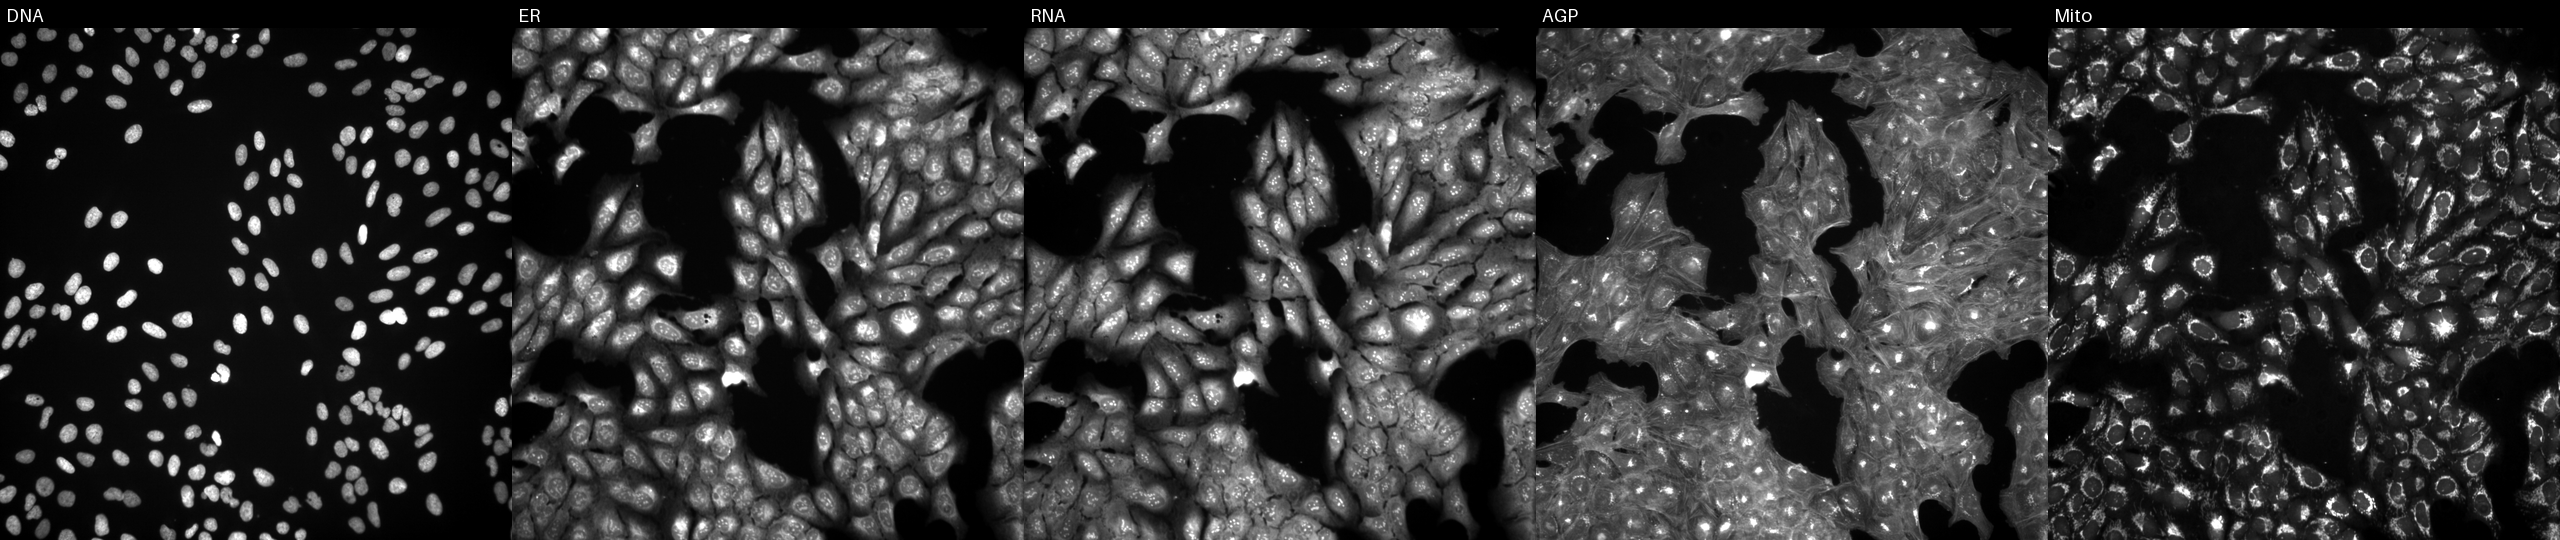
JUMP Cell Painting — COMPOUND plate. U2OS cells perturbed with a small-molecule compound (InChIKey DKPVHJHAZVHPBI-UHFFFAOYSA-N) [SMILES: N#Cc1ccccc1Sc1ccccc1C(=O)OCc1nnc(-c2ccccc2)o1]. Panels show, left to right, DNA (nuclei); ER (endoplasmic reticulum); RNA (nucleoli and cytoplasmic RNA); AGP (actin cytoskeleton, Golgi, and plasma membrane); Mito (mitochondria). Source 3, plate BR5867a3, well K16.